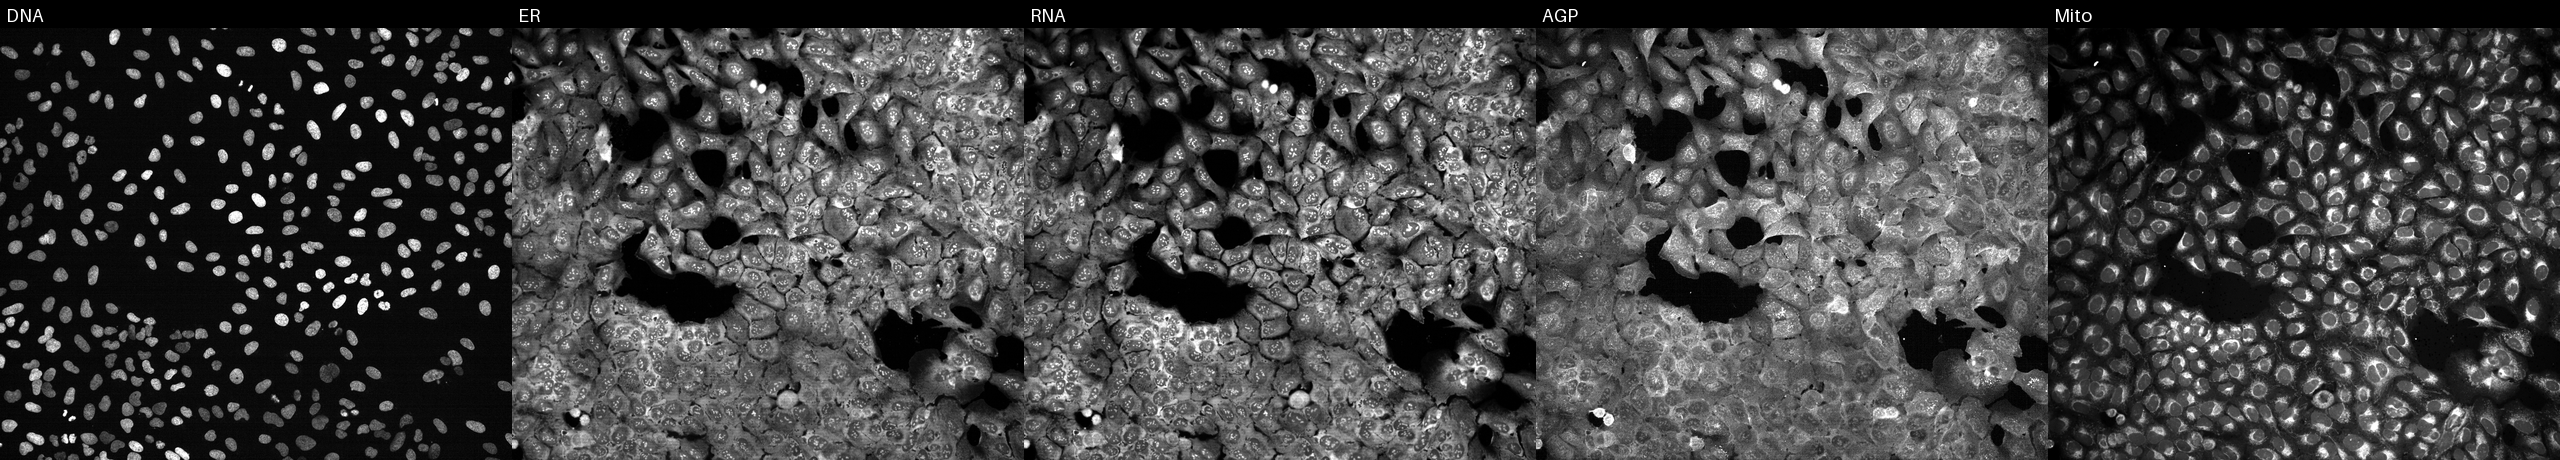
This image strip shows the five Cell Painting channels for a single field of U2OS cells CRISPR-edited to disrupt UNG. The five panels, left to right, show DNA (nuclei); ER (endoplasmic reticulum); RNA (nucleoli and cytoplasmic RNA); AGP (actin cytoskeleton, Golgi, and plasma membrane); Mito (mitochondria).